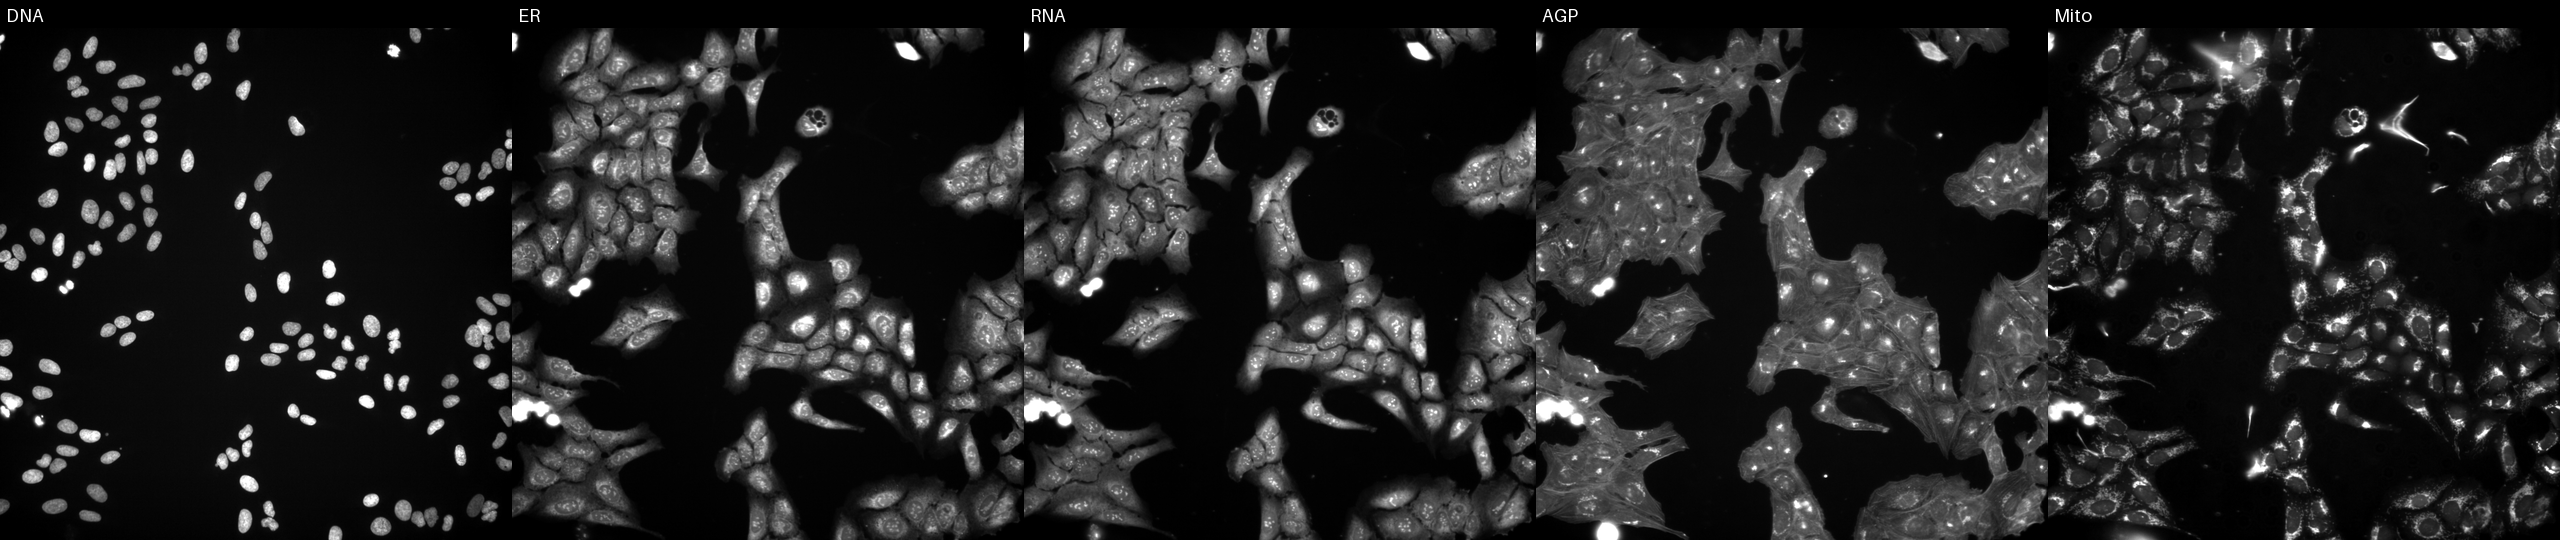
Five-channel Cell Painting image of U2OS cells treated with TC-S-7004 (positive-control compound) (JUMP id JCP2022_012818). From left to right: DNA, ER, RNA, AGP, and Mito.